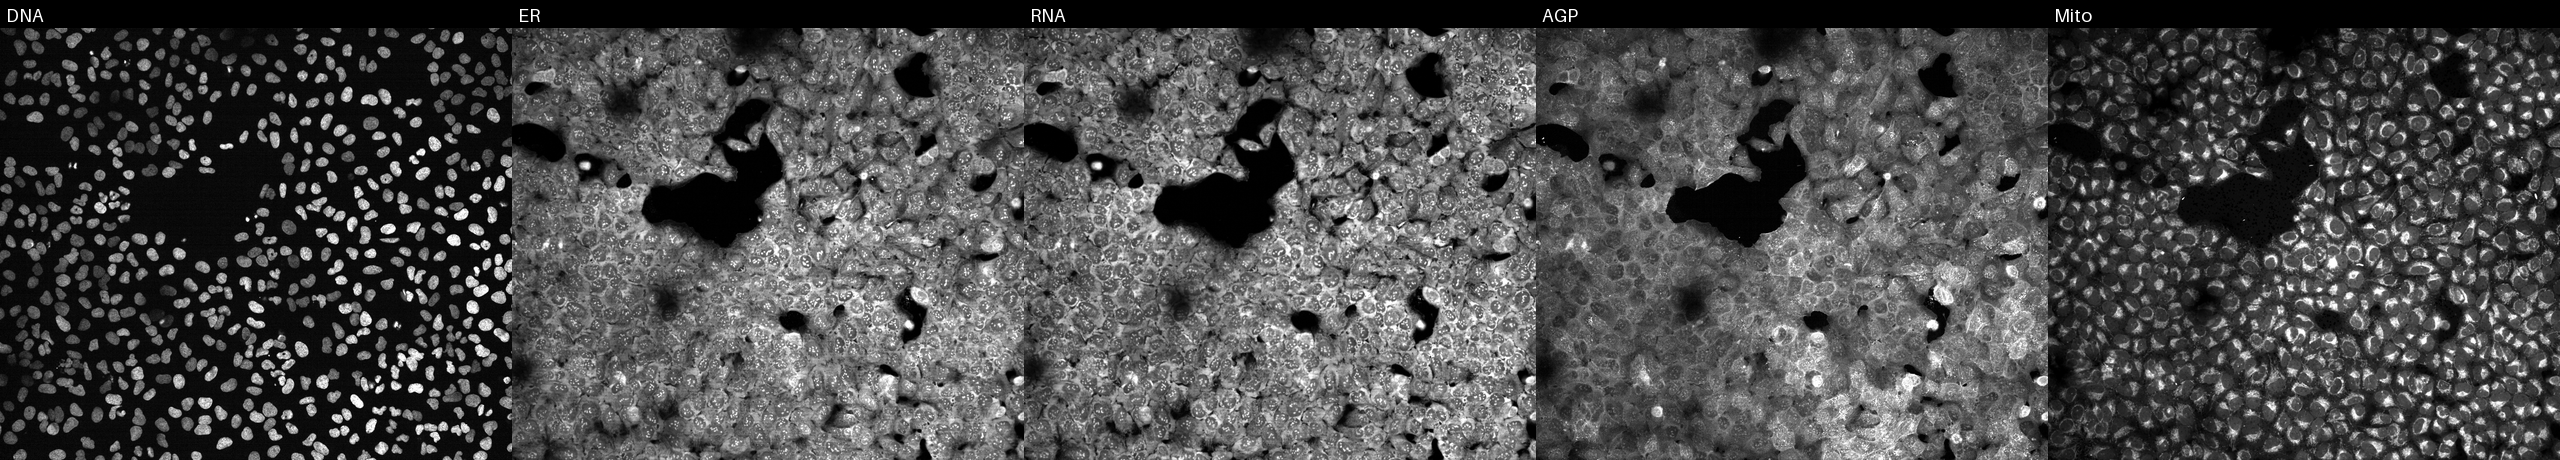
JUMP Cell Painting — CRISPR plate. U2OS cells treated with NVS-PAK1-1 (positive-control compound). From left to right: DNA (nuclei); ER (endoplasmic reticulum); RNA (nucleoli and cytoplasmic RNA); AGP (actin cytoskeleton, Golgi, and plasma membrane); Mito (mitochondria). Source 13, plate CP-CC9-R4-04, well F01.